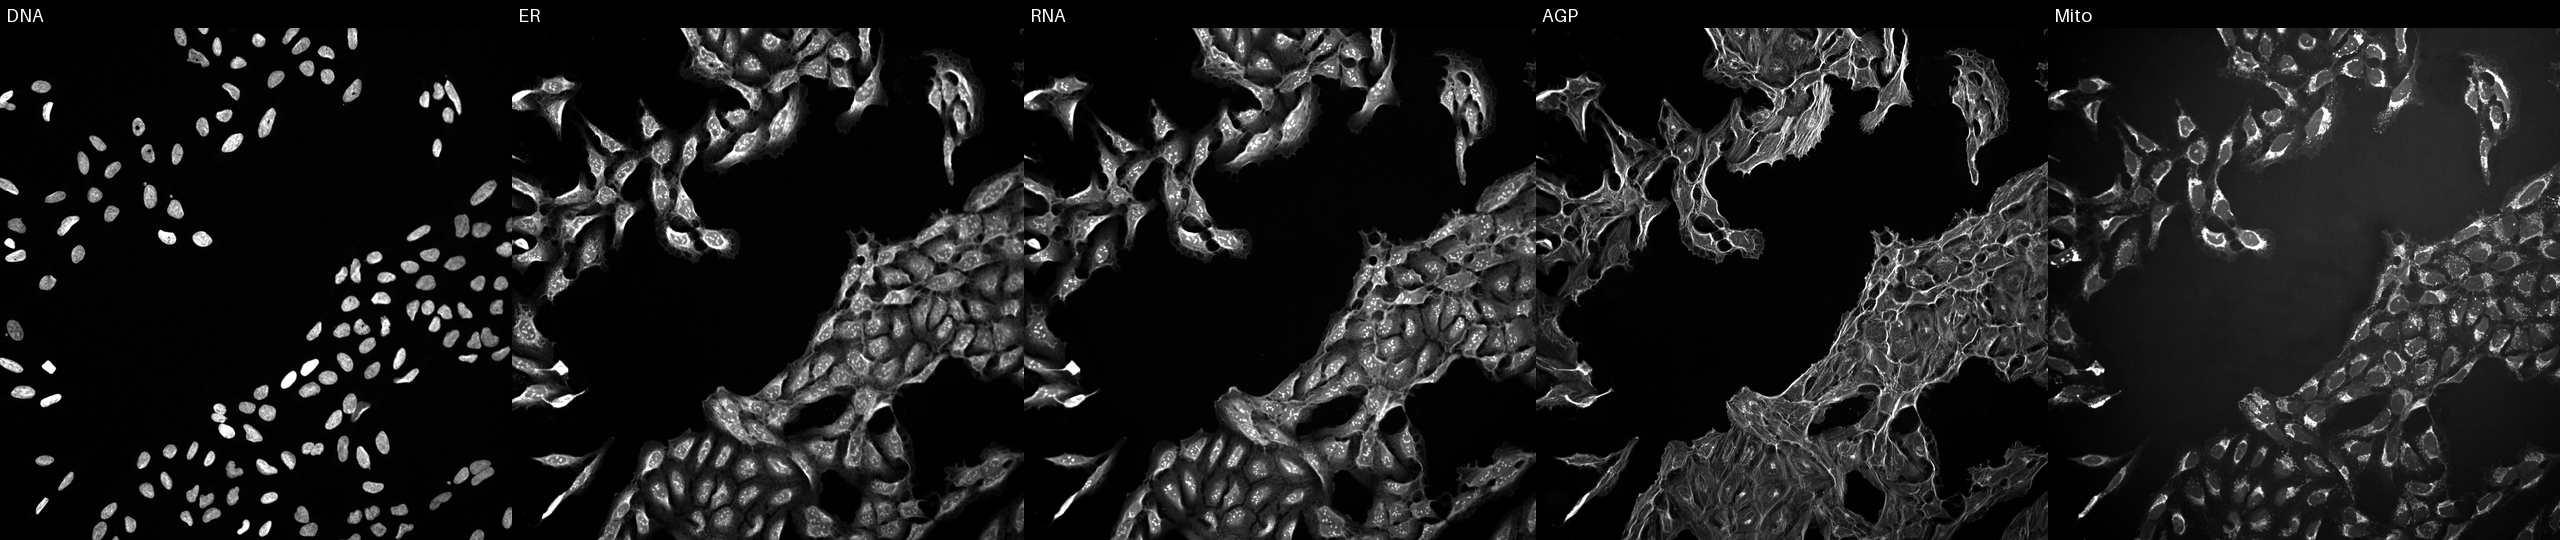
High-content fluorescence microscopy (Cell Painting). Cell line: U2OS. Perturbation: treated with a small-molecule compound (InChIKey QWJOPXDAQCDRRM-UHFFFAOYSA-N) [SMILES: Cc1cc(CN)cc(C)c1NC(=O)c1ccc(-c2cc(Cl)ccc2Cl)o1]. From left to right: Hoechst 33342, concanavalin A, SYTO 14, phalloidin and WGA, MitoTracker. Source 10, plate Dest210726-160150, well M16.